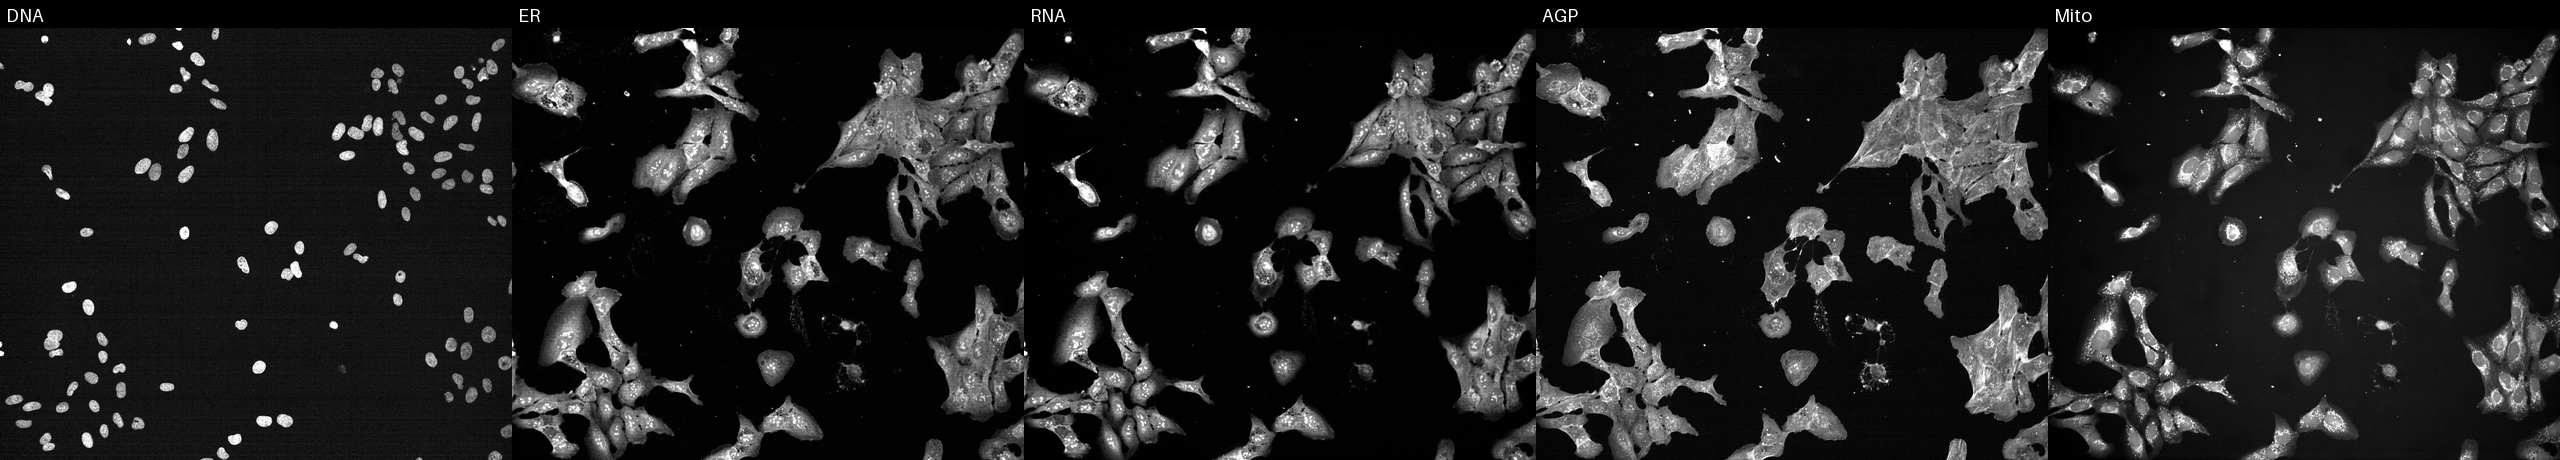
Five-channel Cell Painting image of U2OS cells perturbed with a small-molecule compound (InChIKey AJVXVYTVAAWZAP-UHFFFAOYSA-N) (JUMP id JCP2022_001890). The five panels, left to right, show DNA (nuclei); ER (endoplasmic reticulum); RNA (nucleoli and cytoplasmic RNA); AGP (actin cytoskeleton, Golgi, and plasma membrane); Mito (mitochondria). Source 7, plate CP3-SC1-25, well B01.